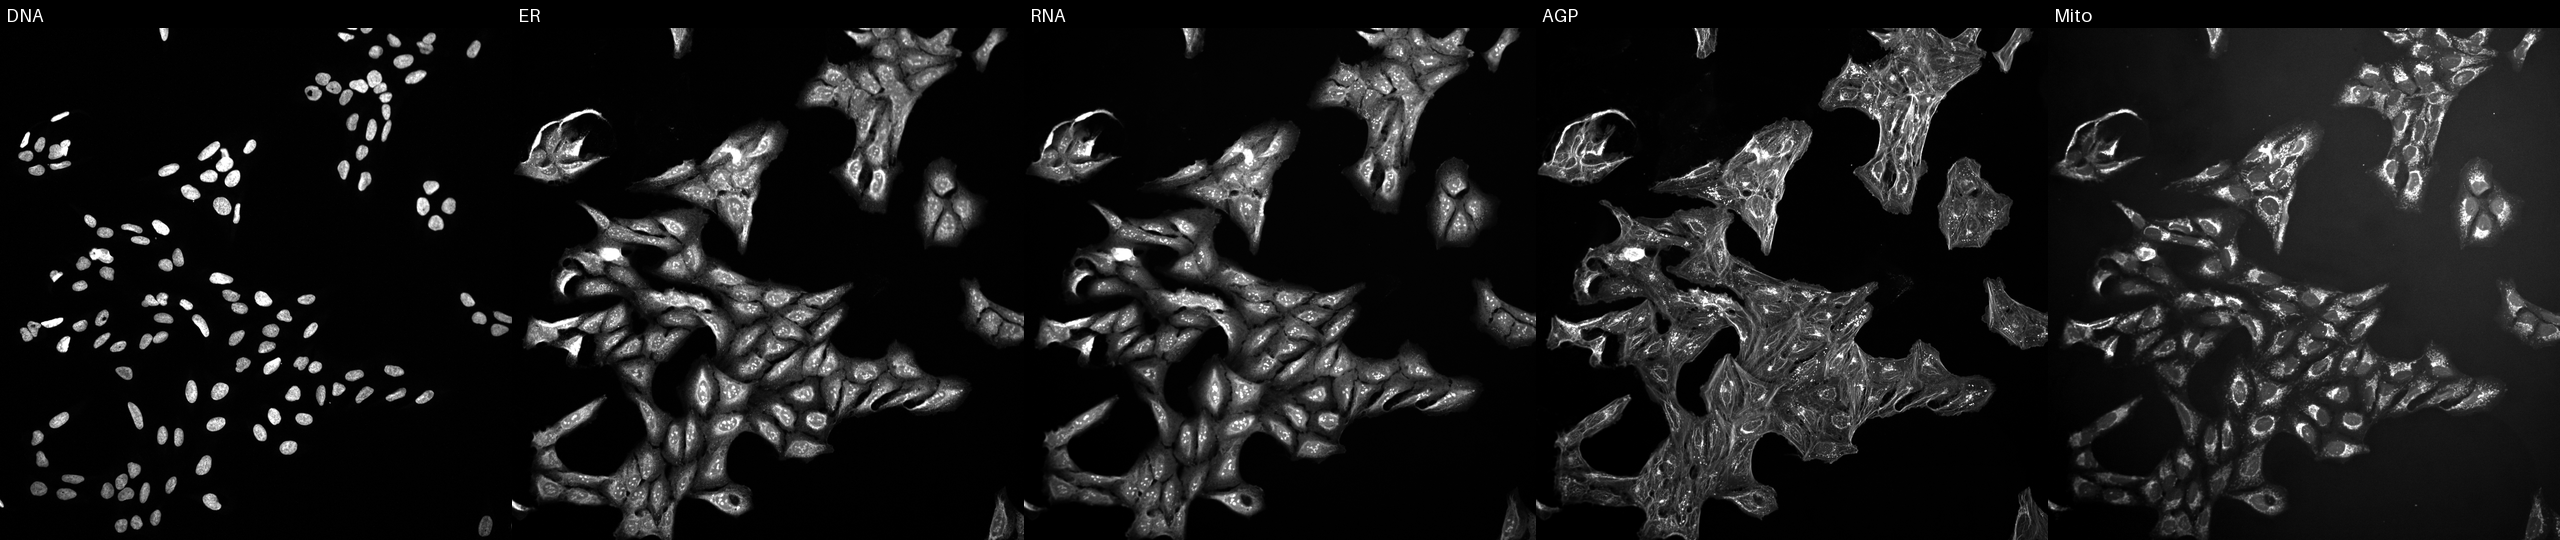
JUMP Cell Painting — TARGET2 plate. U2OS cells treated with a small-molecule compound [SMILES: CCCCc1nc(-c2ccc(OCCCN(CC)CC)cc2)cn1-c1ccc(Oc2ccc(Cl)cc2)cc1]. The five panels, left to right, show Hoechst 33342, concanavalin A, SYTO 14, phalloidin and WGA, MitoTracker.